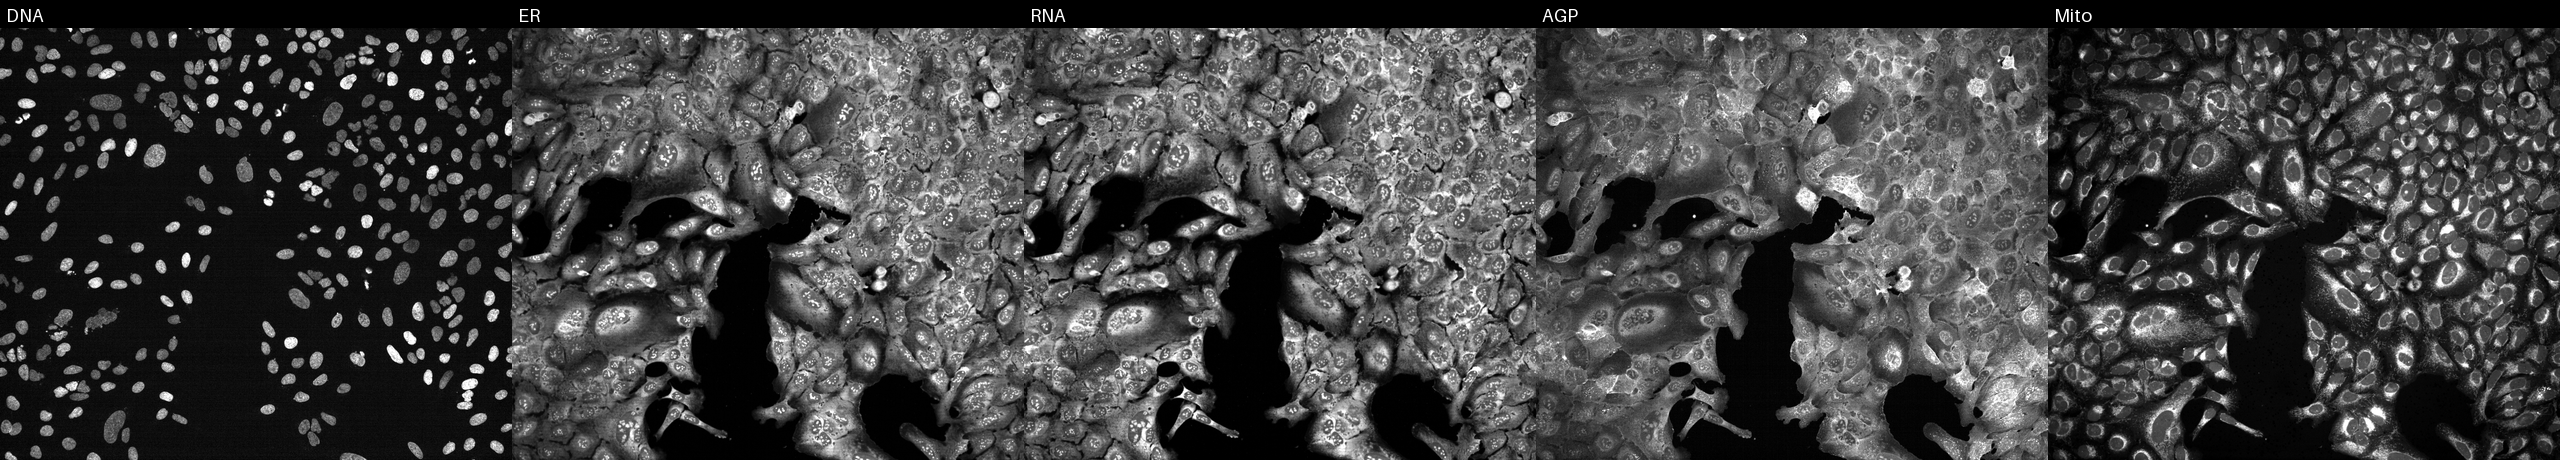
High-content fluorescence microscopy (Cell Painting). Cell line: U2OS. Perturbation: following CRISPR knockout of CCL13 (JUMP id JCP2022_801101). Channels (left→right): DNA (nuclei); ER (endoplasmic reticulum); RNA (nucleoli and cytoplasmic RNA); AGP (actin cytoskeleton, Golgi, and plasma membrane); Mito (mitochondria).